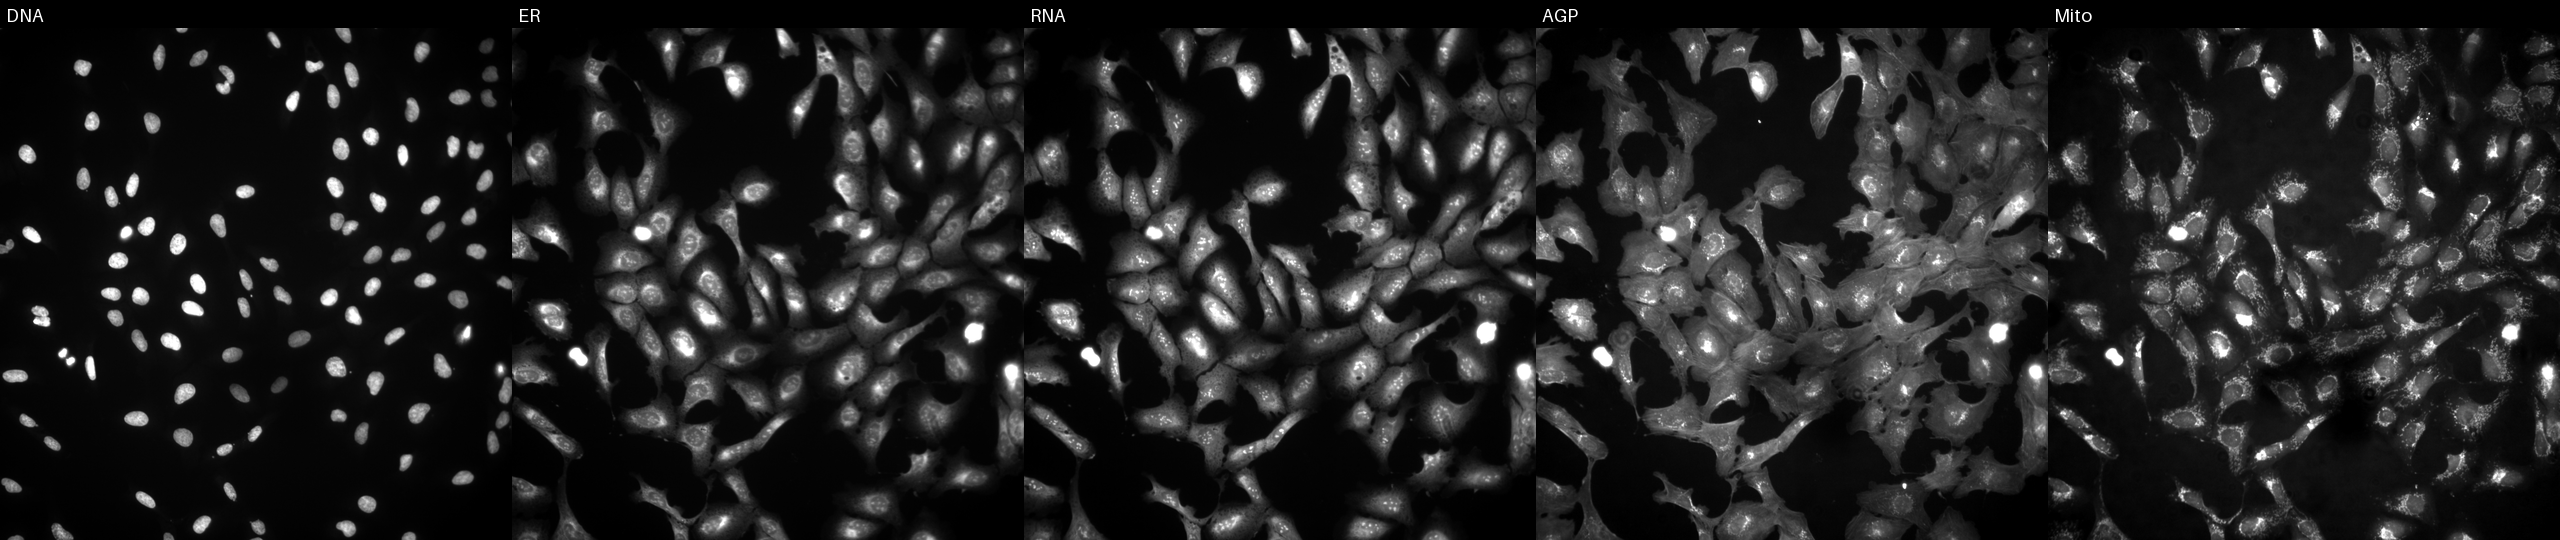
Five-channel Cell Painting image of U2OS cells overexpressing TMEM52B via ORF transduction (JUMP id JCP2022_912194). From left to right: DNA, ER, RNA, AGP, and Mito. Source 4, plate BR00124790, well B23.